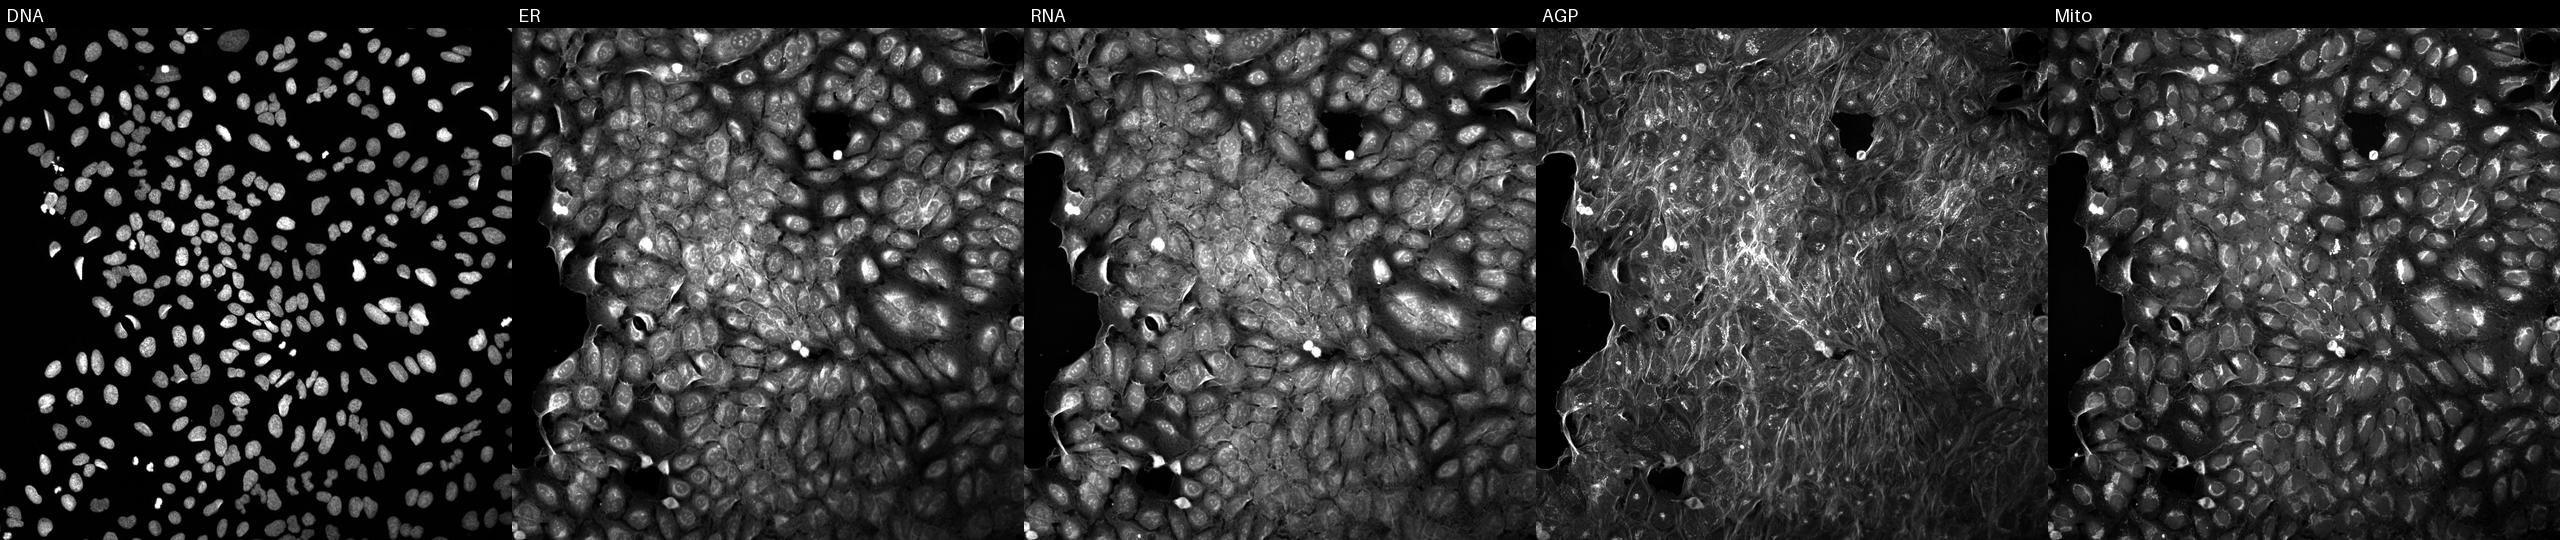
High-content fluorescence microscopy (Cell Painting). Cell line: U2OS. Perturbation: perturbed with a small-molecule compound (InChIKey TZDUHAJSIBHXDL-UHFFFAOYSA-N) (JUMP id JCP2022_087693). Panels show, left to right, Hoechst 33342, concanavalin A, SYTO 14, phalloidin and WGA, MitoTracker. Source 5, plate ACPJUM051, well O18.